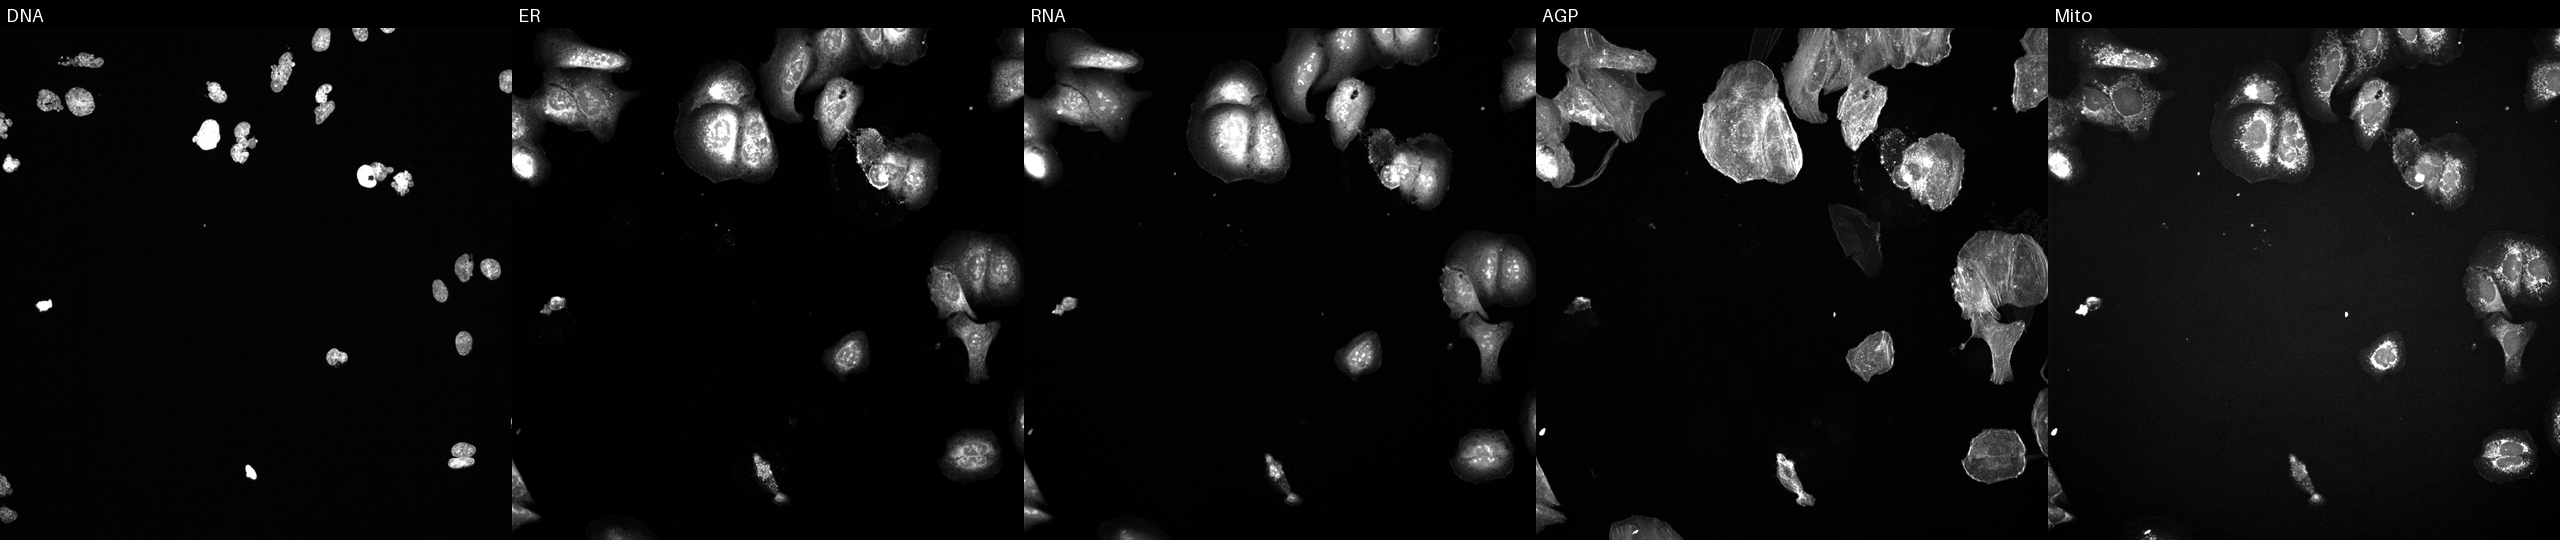
JUMP Cell Painting — TARGET2 plate. U2OS cells exposed to a small-molecule compound (InChIKey CMYHZFCJPORPHY-UHFFFAOYSA-N) (JUMP id JCP2022_012198). Channels (left→right): Hoechst 33342, concanavalin A, SYTO 14, phalloidin and WGA, MitoTracker. Source 6, plate 110000293081, well I16.